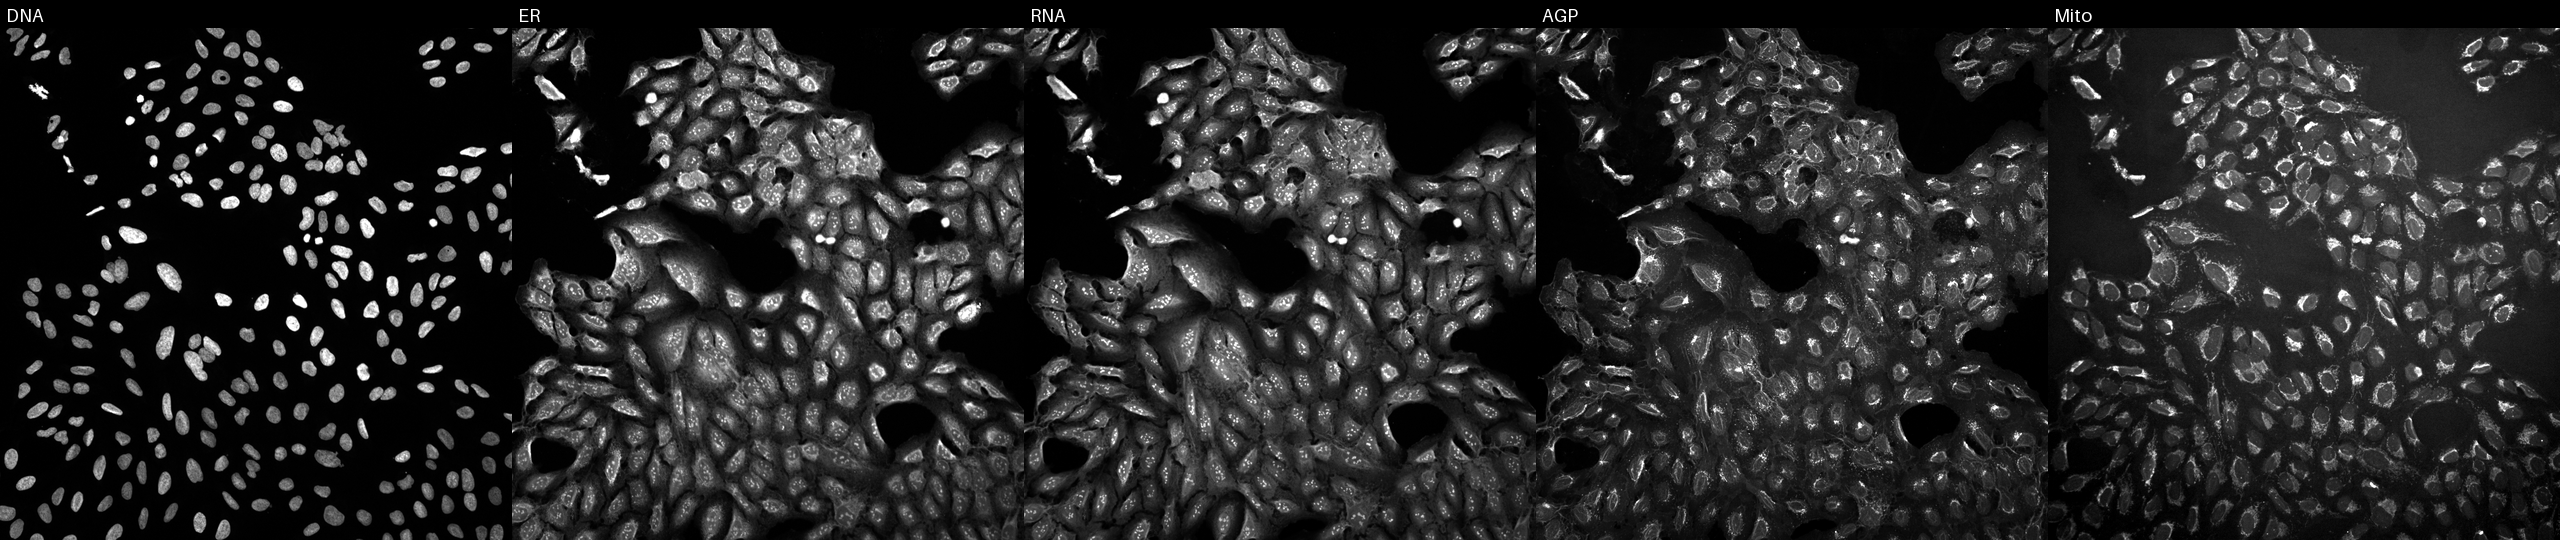
High-content fluorescence microscopy (Cell Painting). Cell line: U2OS. Perturbation: exposed to a small-molecule compound. The five panels, left to right, show Hoechst 33342, concanavalin A, SYTO 14, phalloidin and WGA, MitoTracker.